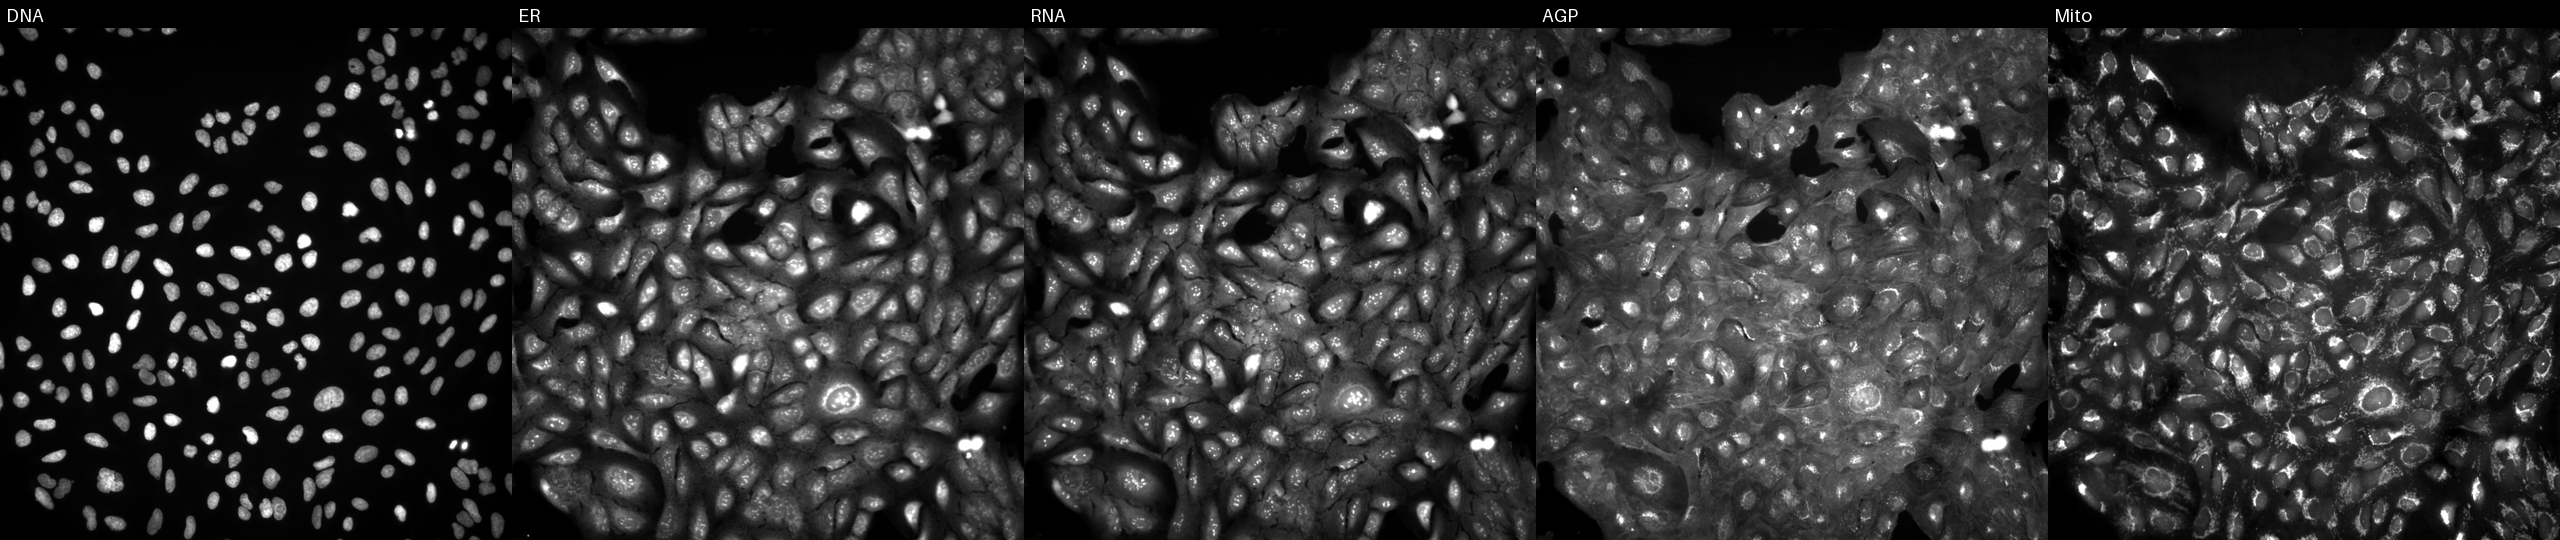
The five panels, left to right, show DNA (nuclei); ER (endoplasmic reticulum); RNA (nucleoli and cytoplasmic RNA); AGP (actin cytoskeleton, Golgi, and plasma membrane); Mito (mitochondria). U2OS osteosarcoma cells in an empty control well (no perturbation) (JUMP id JCP2022_999999). Cell Painting assay, JUMP-CP dataset.